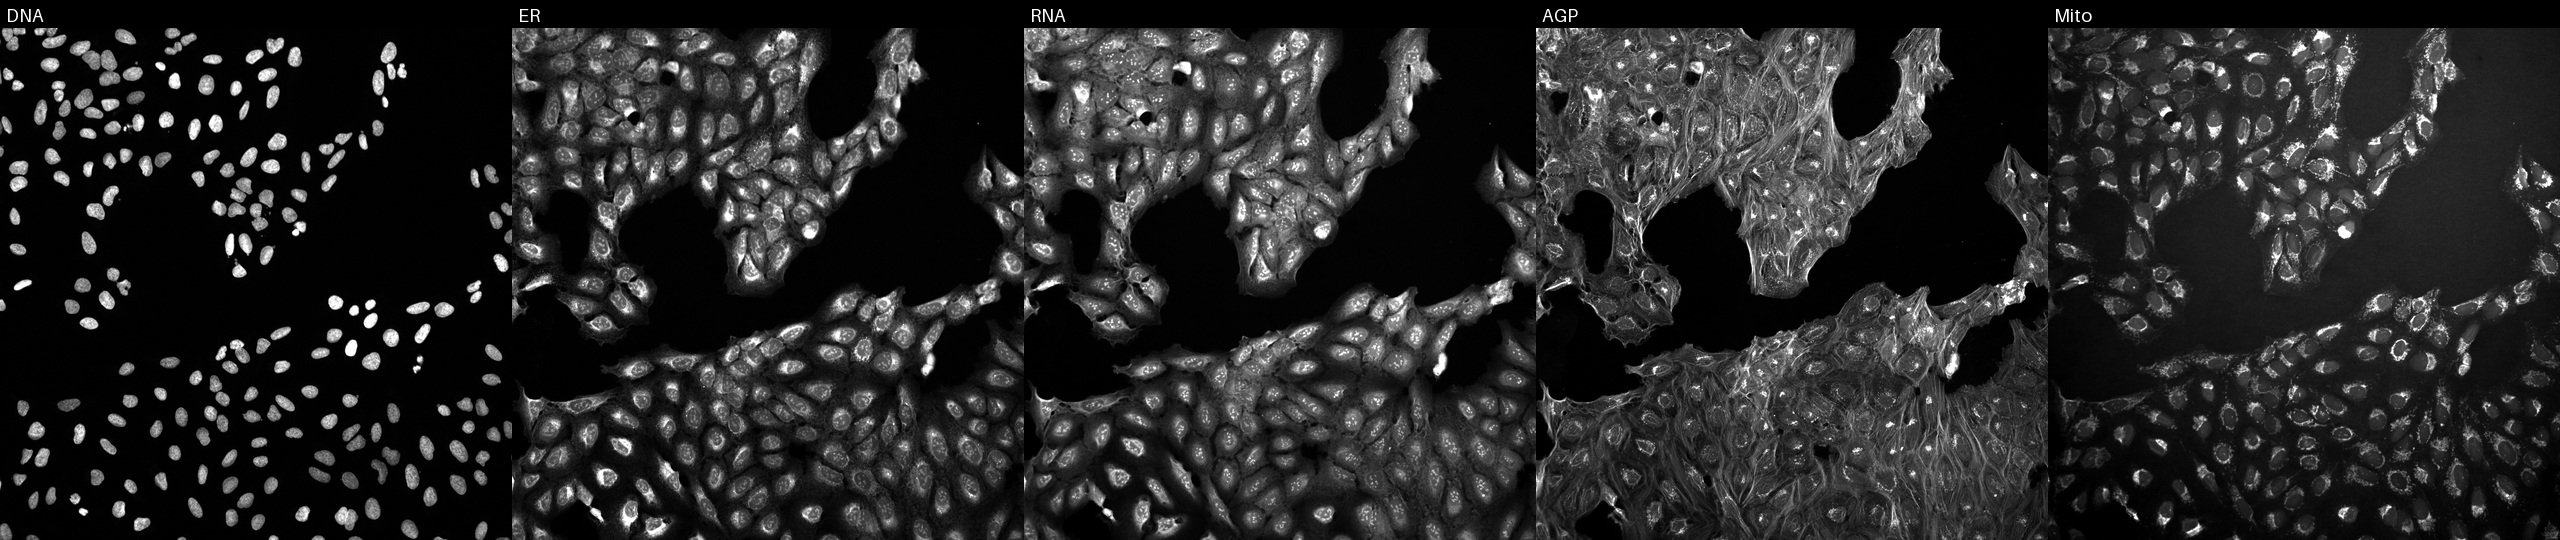
Five-channel Cell Painting image of U2OS cells untreated (empty-well control) (JUMP id JCP2022_999999). From left to right: DNA (nuclei); ER (endoplasmic reticulum); RNA (nucleoli and cytoplasmic RNA); AGP (actin cytoskeleton, Golgi, and plasma membrane); Mito (mitochondria).